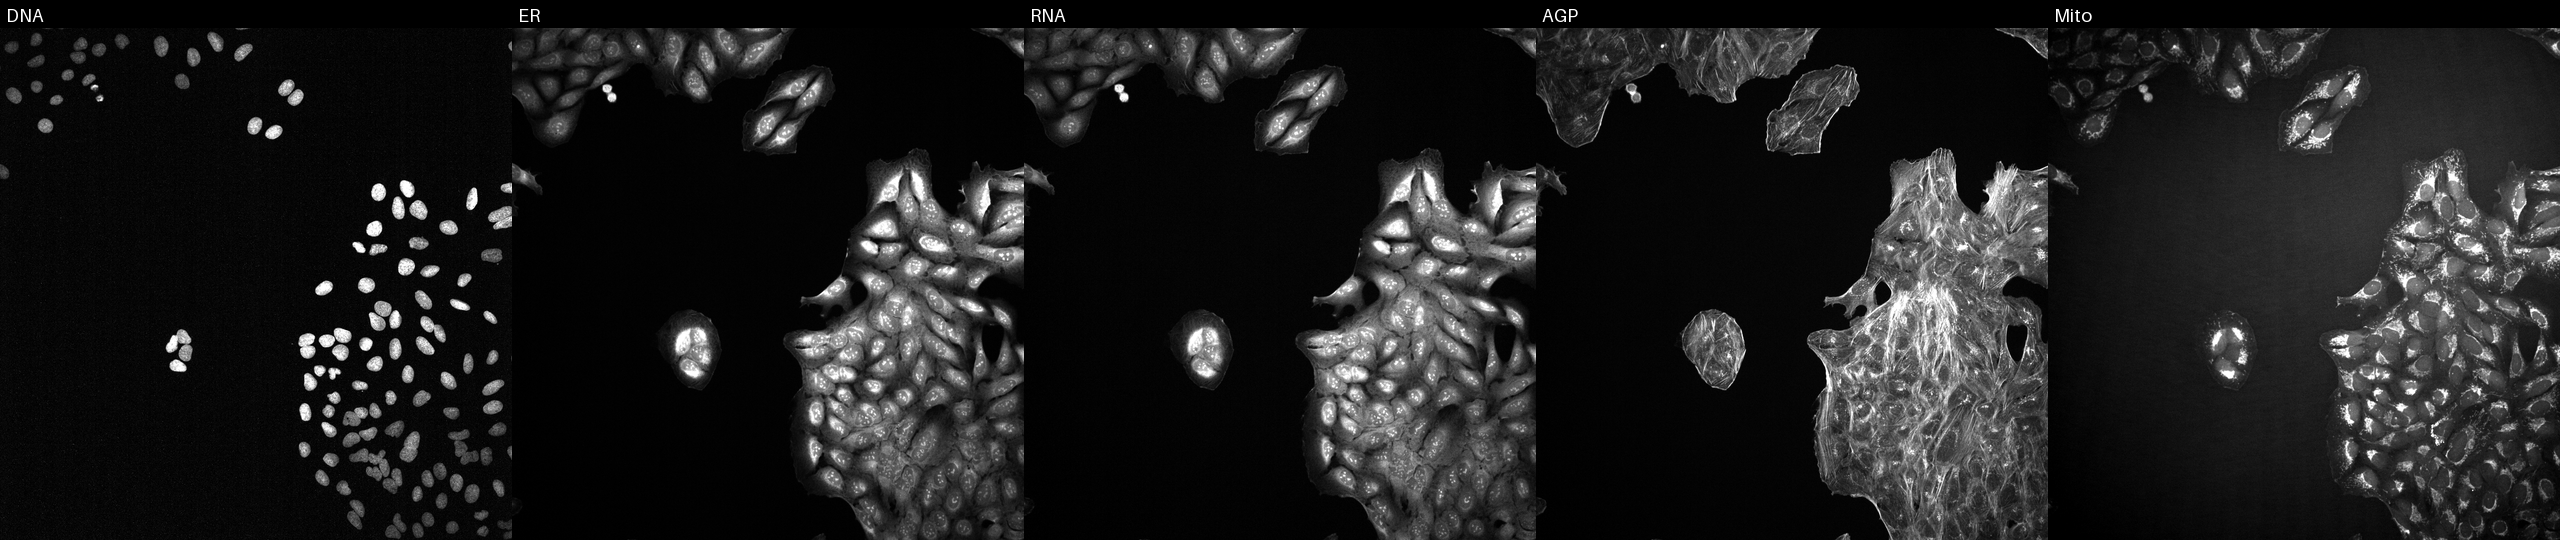
This image strip shows the five Cell Painting channels for a single field of U2OS cells exposed to DMSO alone as a negative control (JUMP id JCP2022_033924). The five panels, left to right, show DNA, ER, RNA, AGP, and Mito.